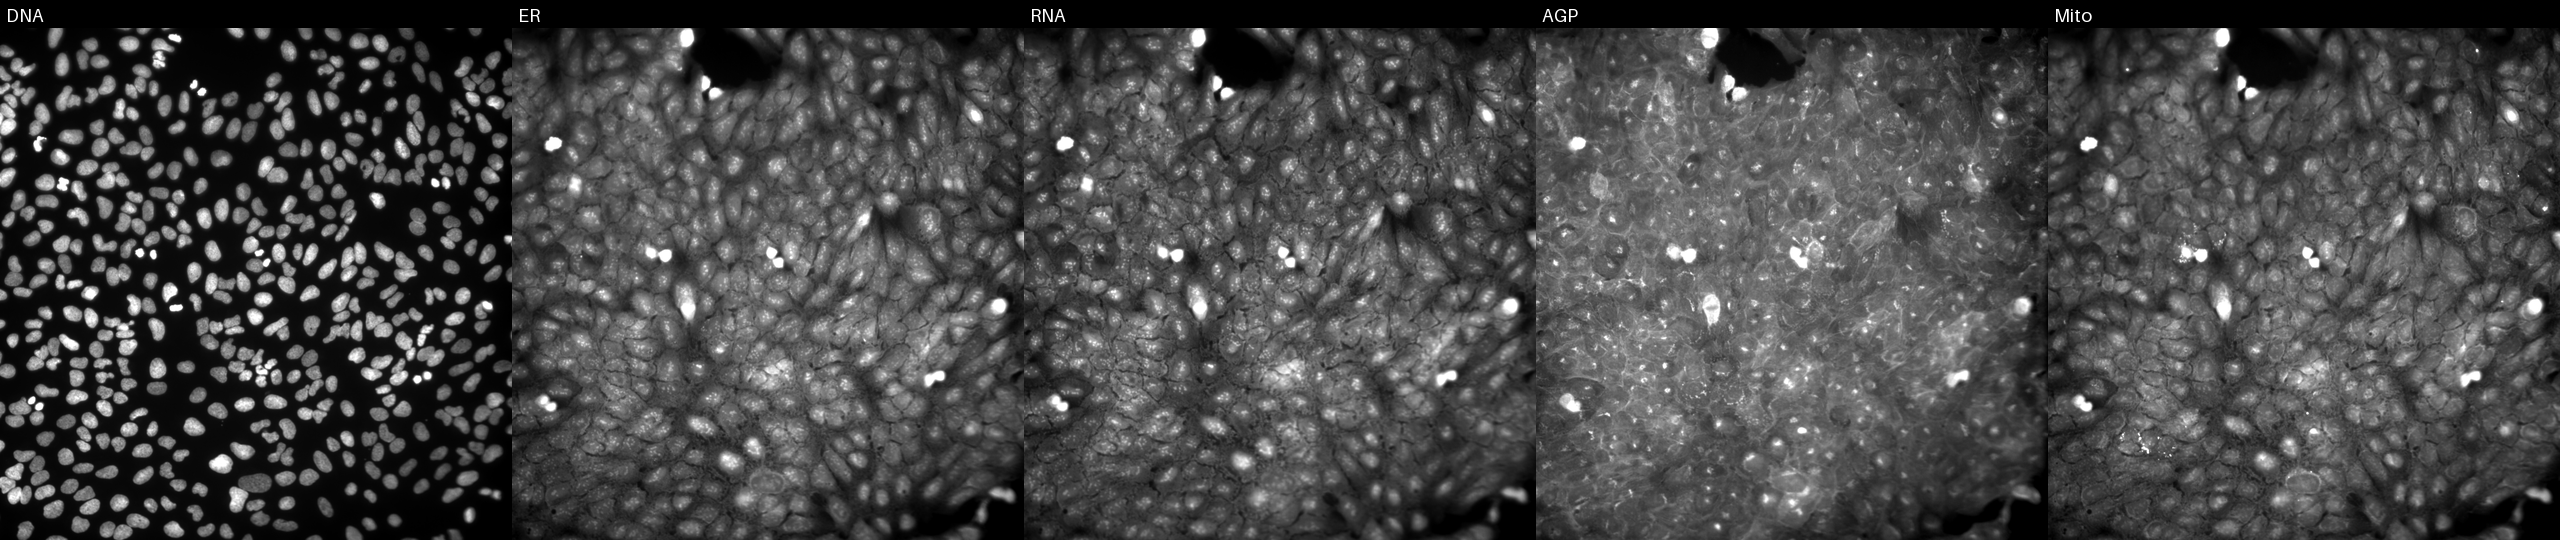
Panels show, left to right, DNA (nuclei); ER (endoplasmic reticulum); RNA (nucleoli and cytoplasmic RNA); AGP (actin cytoskeleton, Golgi, and plasma membrane); Mito (mitochondria). U2OS osteosarcoma cells perturbed with a small-molecule compound (InChIKey JJXHRSZWSVVYDC-UHFFFAOYSA-N) [SMILES: CCCOC(=O)Nc1ccc(N2CCCCC2)cc1] (JUMP id JCP2022_040281). Cell Painting assay, JUMP-CP dataset. Source 9, plate GR00003382, well AA40.